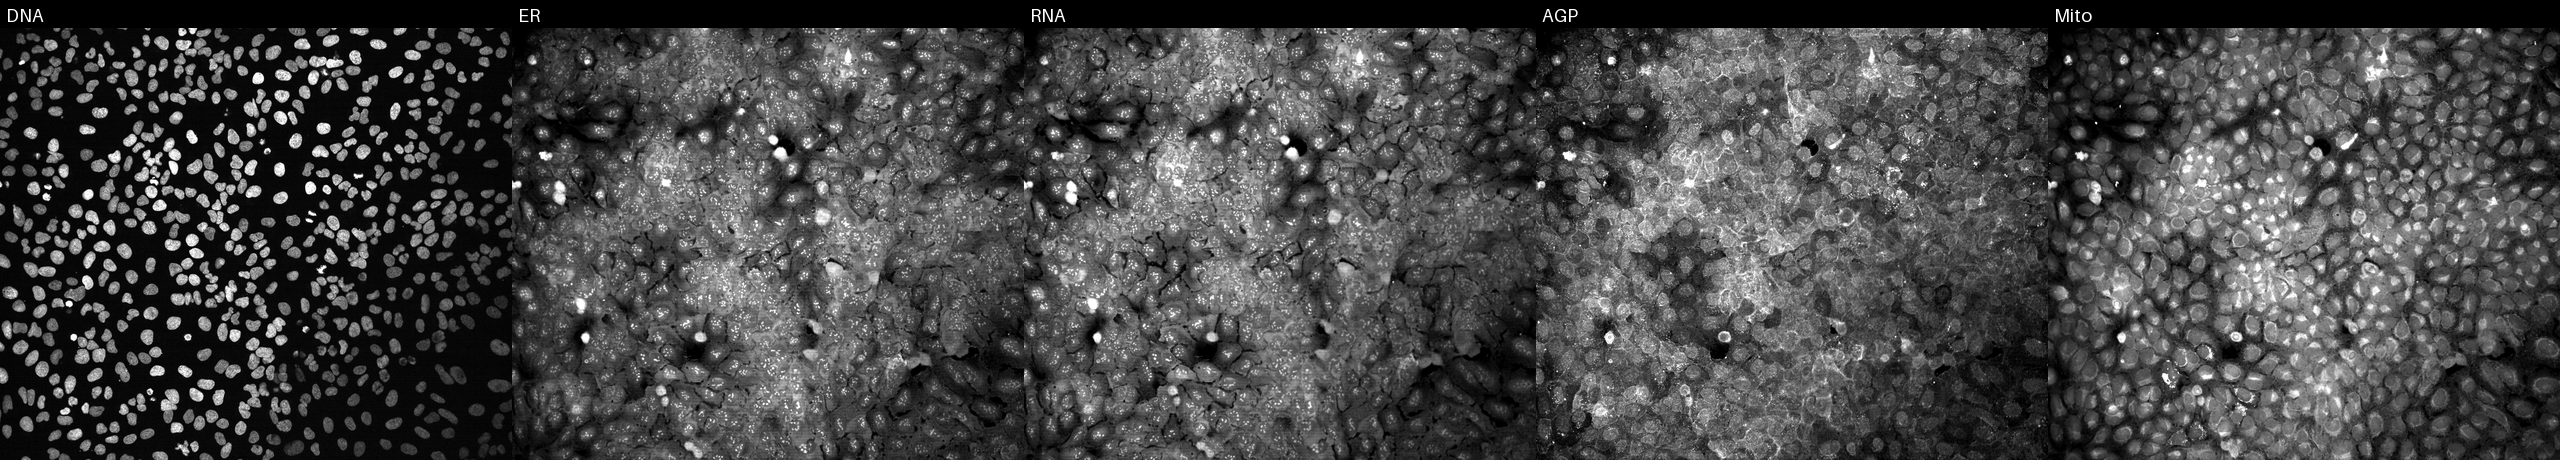
This image strip shows the five Cell Painting channels for a single field of U2OS cells treated with DMSO vehicle only (negative control) (JUMP id JCP2022_033924). Channels (left→right): Hoechst 33342, concanavalin A, SYTO 14, phalloidin and WGA, MitoTracker.